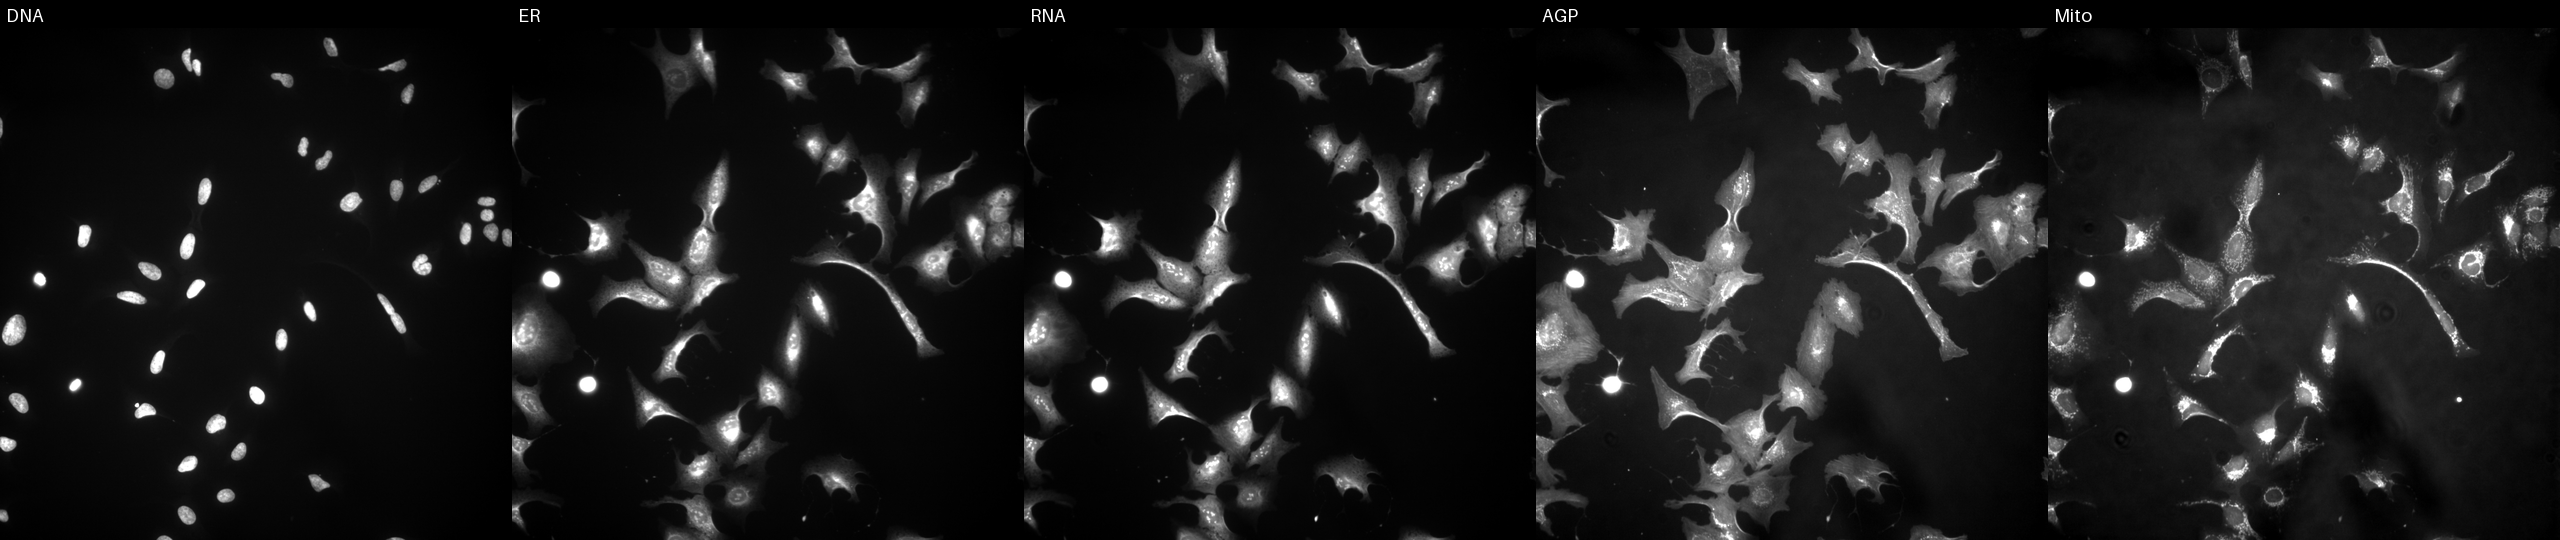
High-content fluorescence microscopy (Cell Painting). Cell line: U2OS. Perturbation: overexpressing RDX via ORF transduction (JUMP id JCP2022_906418). From left to right: DNA (nuclei); ER (endoplasmic reticulum); RNA (nucleoli and cytoplasmic RNA); AGP (actin cytoskeleton, Golgi, and plasma membrane); Mito (mitochondria).